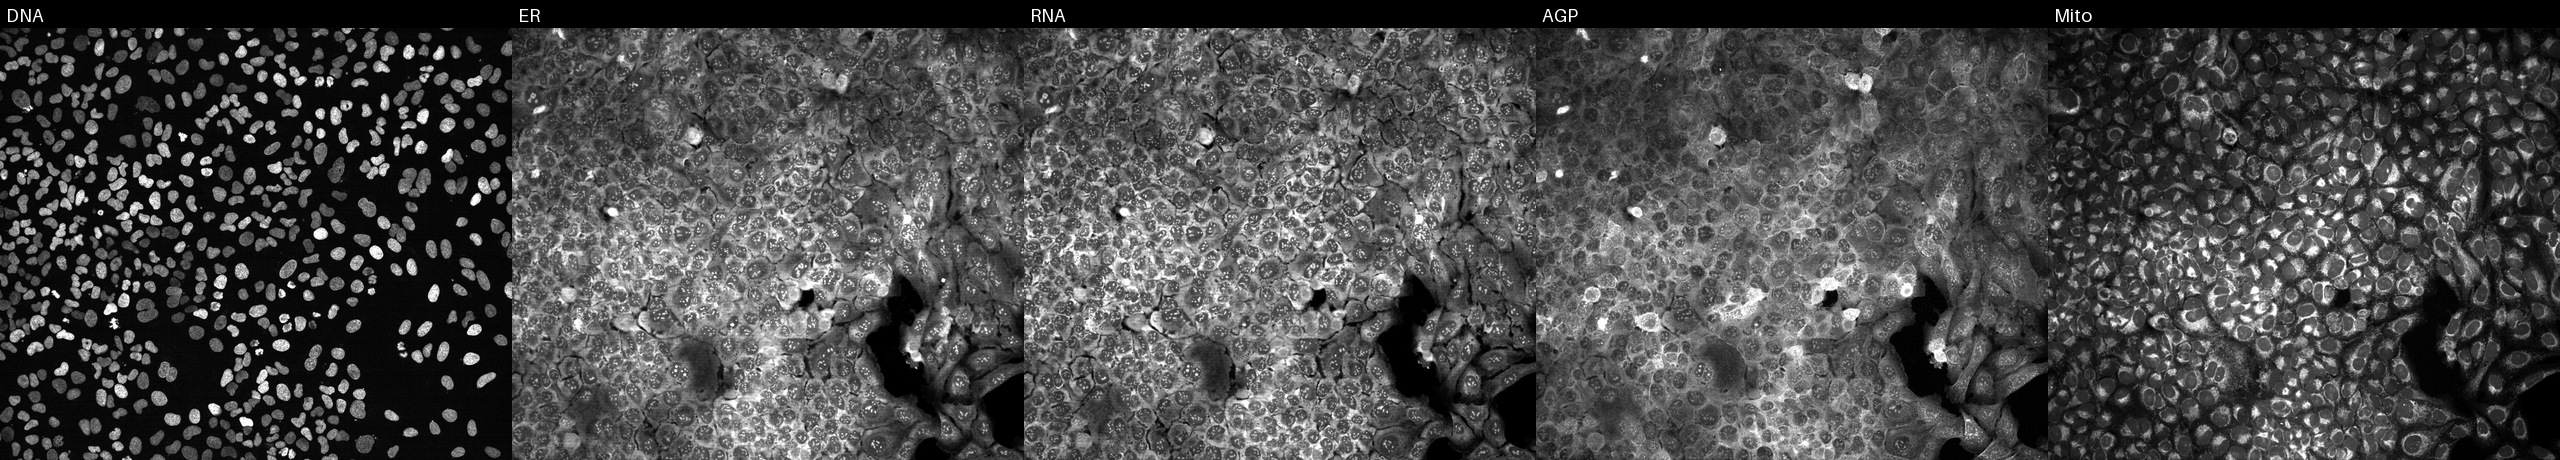
JUMP Cell Painting — CRISPR plate. U2OS cells following CRISPR knockout of PLSCR2. Panels show, left to right, DNA (nuclei); ER (endoplasmic reticulum); RNA (nucleoli and cytoplasmic RNA); AGP (actin cytoskeleton, Golgi, and plasma membrane); Mito (mitochondria).